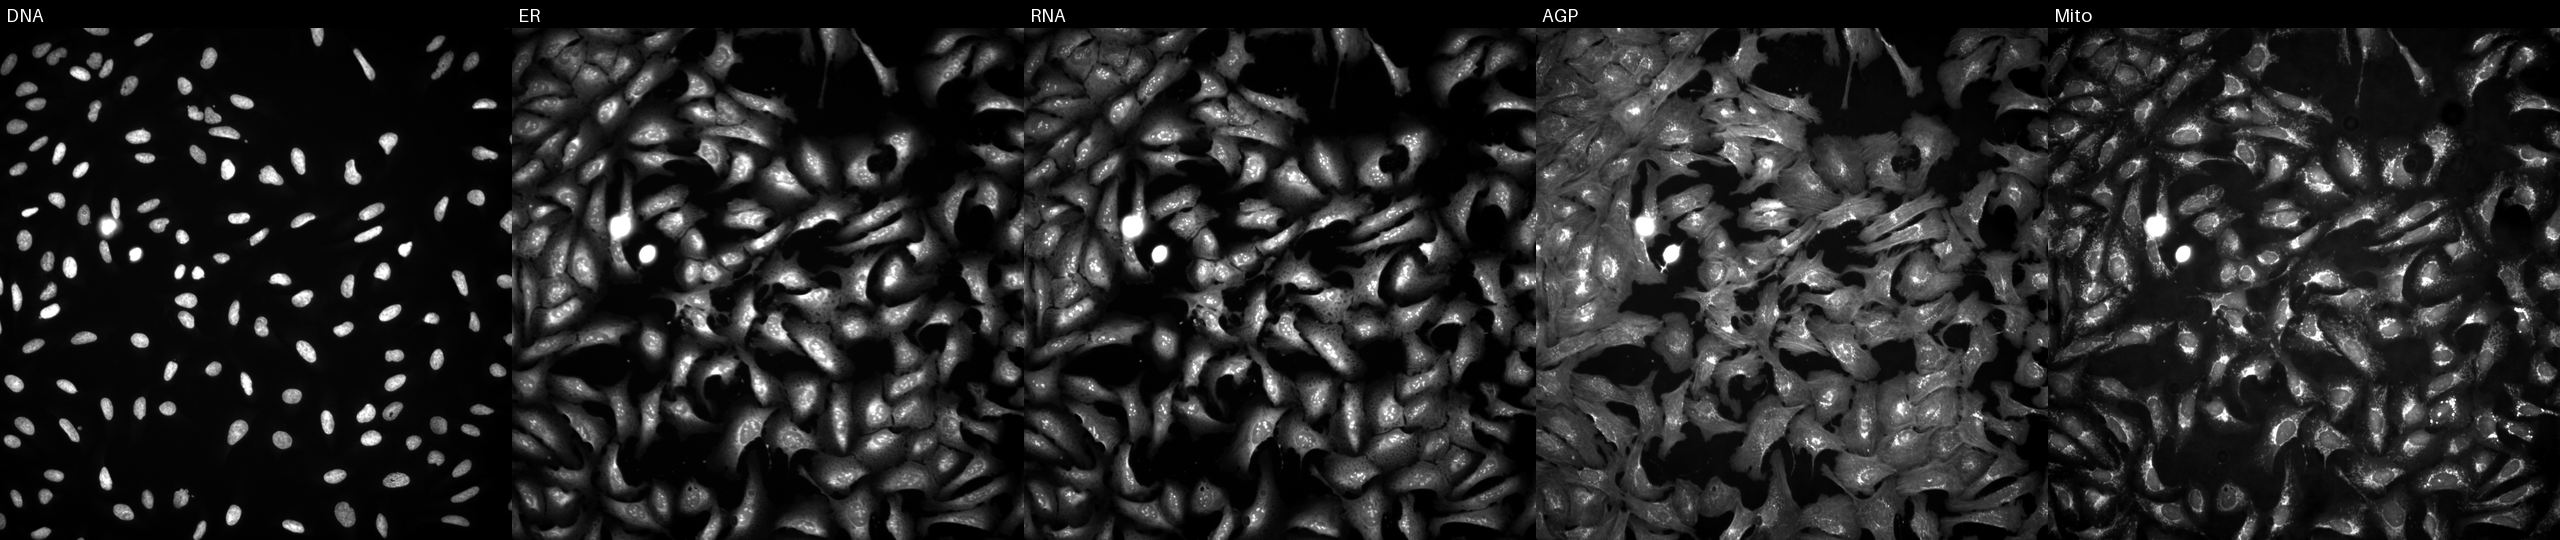
Five-channel Cell Painting image of U2OS cells with PTPN9 overexpressed (ORF). The five panels, left to right, show Hoechst 33342, concanavalin A, SYTO 14, phalloidin and WGA, MitoTracker.